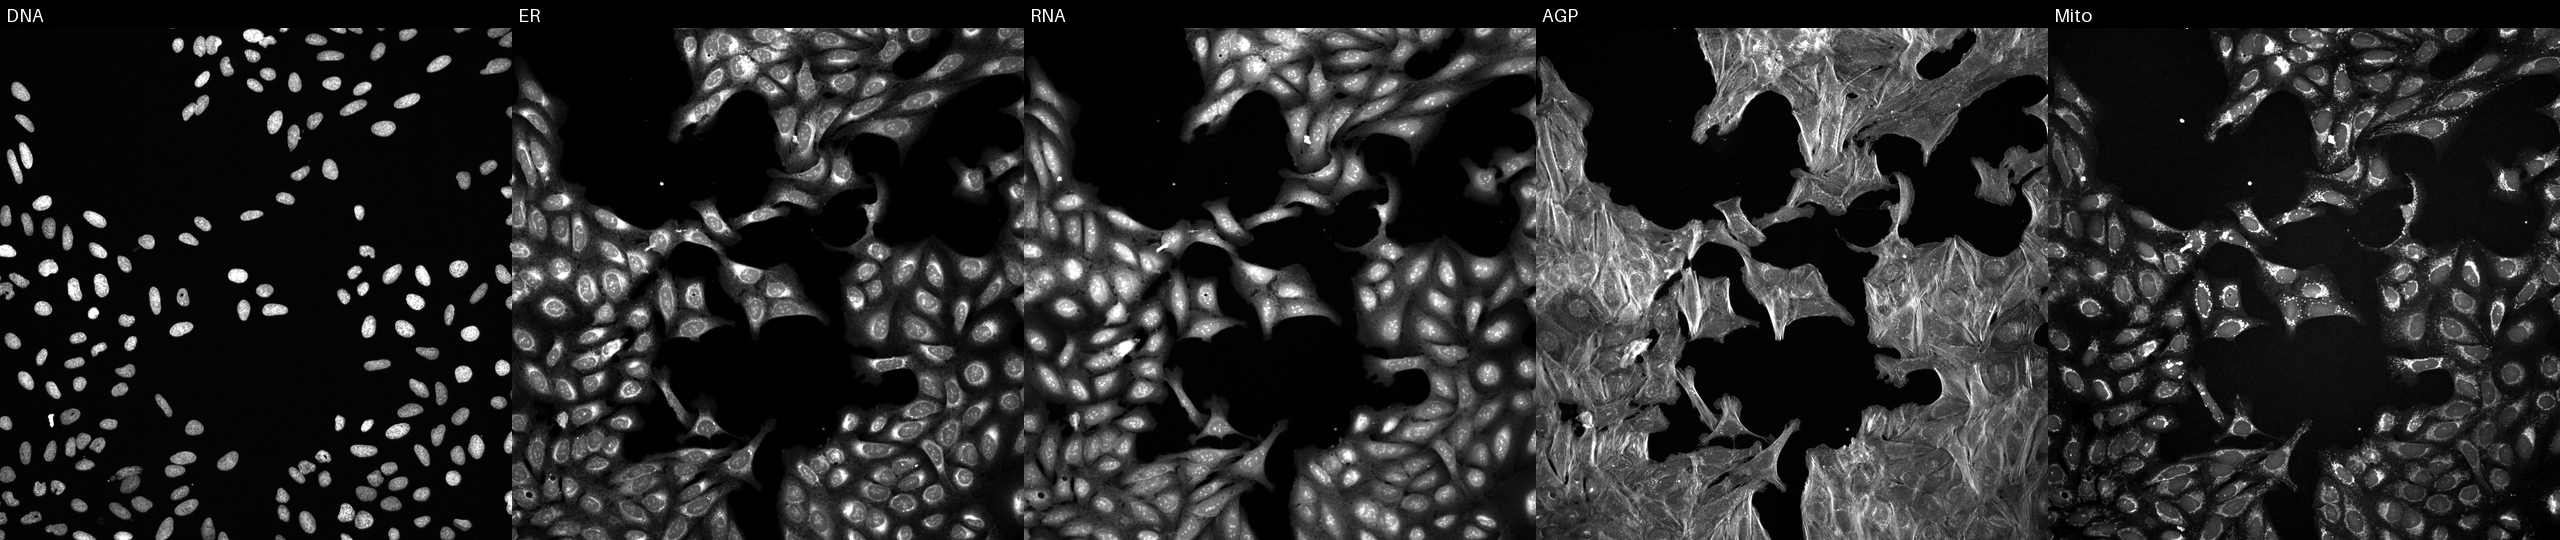
Panels show, left to right, DNA (nuclei); ER (endoplasmic reticulum); RNA (nucleoli and cytoplasmic RNA); AGP (actin cytoskeleton, Golgi, and plasma membrane); Mito (mitochondria). U2OS osteosarcoma cells treated with a small-molecule compound (InChIKey AFJRDFWMXUECEW-UHFFFAOYSA-N). Cell Painting assay, JUMP-CP dataset.